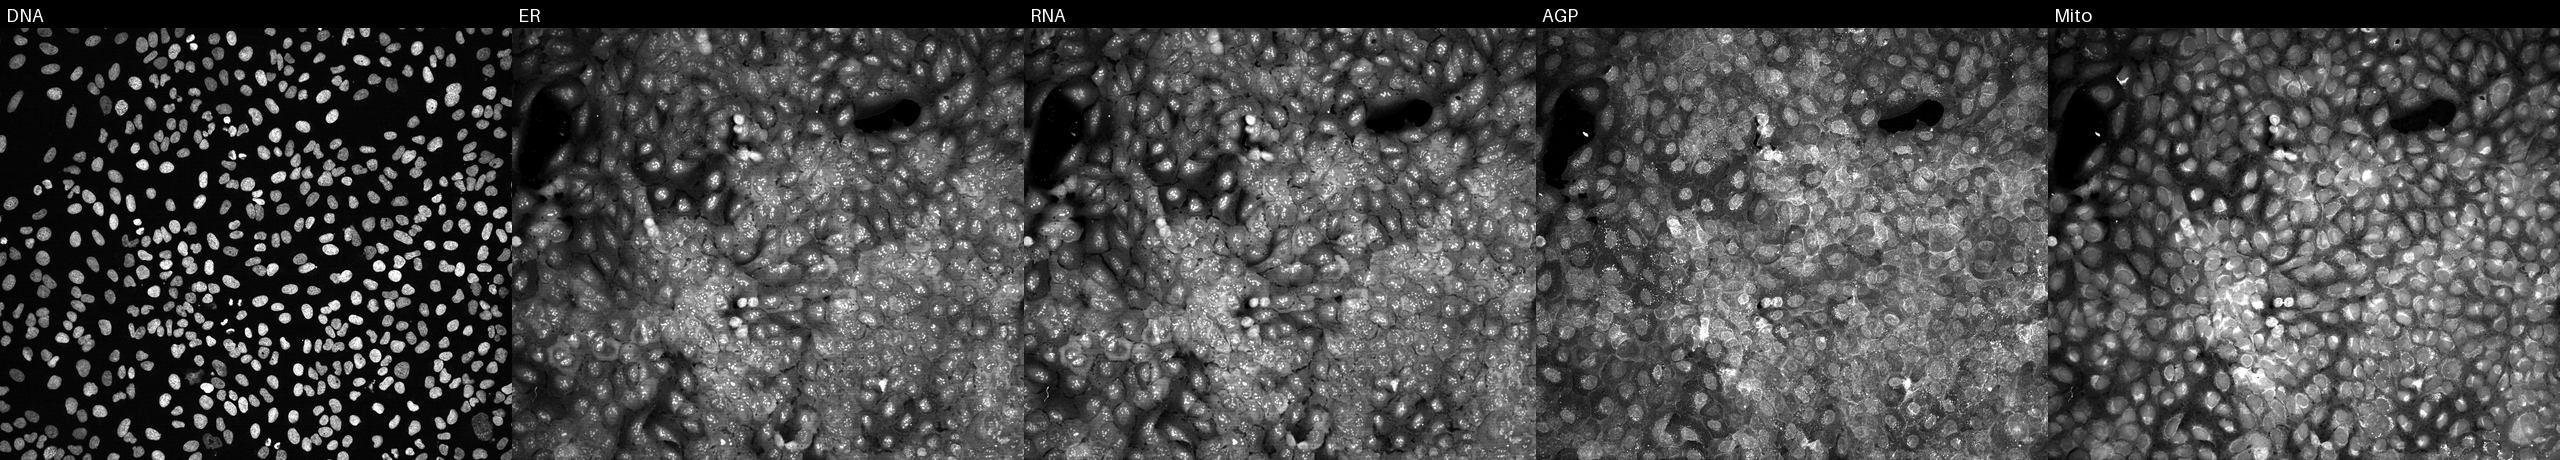
U2OS cells, Cell Painting assay, CRISPR-edited to disrupt JMJD6 (JUMP id JCP2022_803526). From left to right: DNA, ER, RNA, AGP, and Mito. Each panel is percentile-stretched 16-bit fluorescence. Source 13, plate CP-CC9-R1-02, well B12.